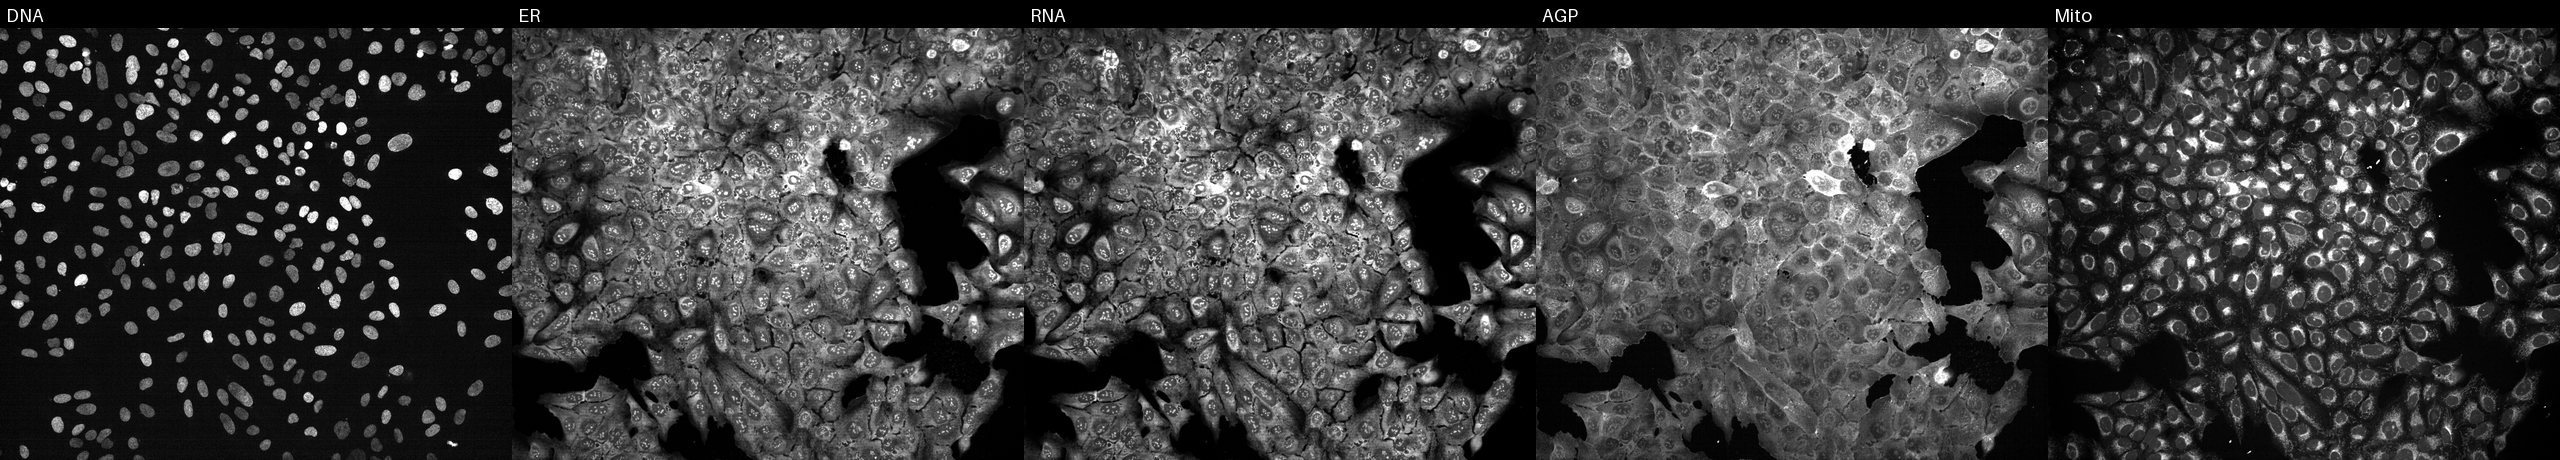
JUMP Cell Painting — CRISPR plate. U2OS cells following CRISPR knockout of ACADS. The five panels, left to right, show DNA (nuclei); ER (endoplasmic reticulum); RNA (nucleoli and cytoplasmic RNA); AGP (actin cytoskeleton, Golgi, and plasma membrane); Mito (mitochondria). Source 13, plate CP-CC9-R3-01, well A15.